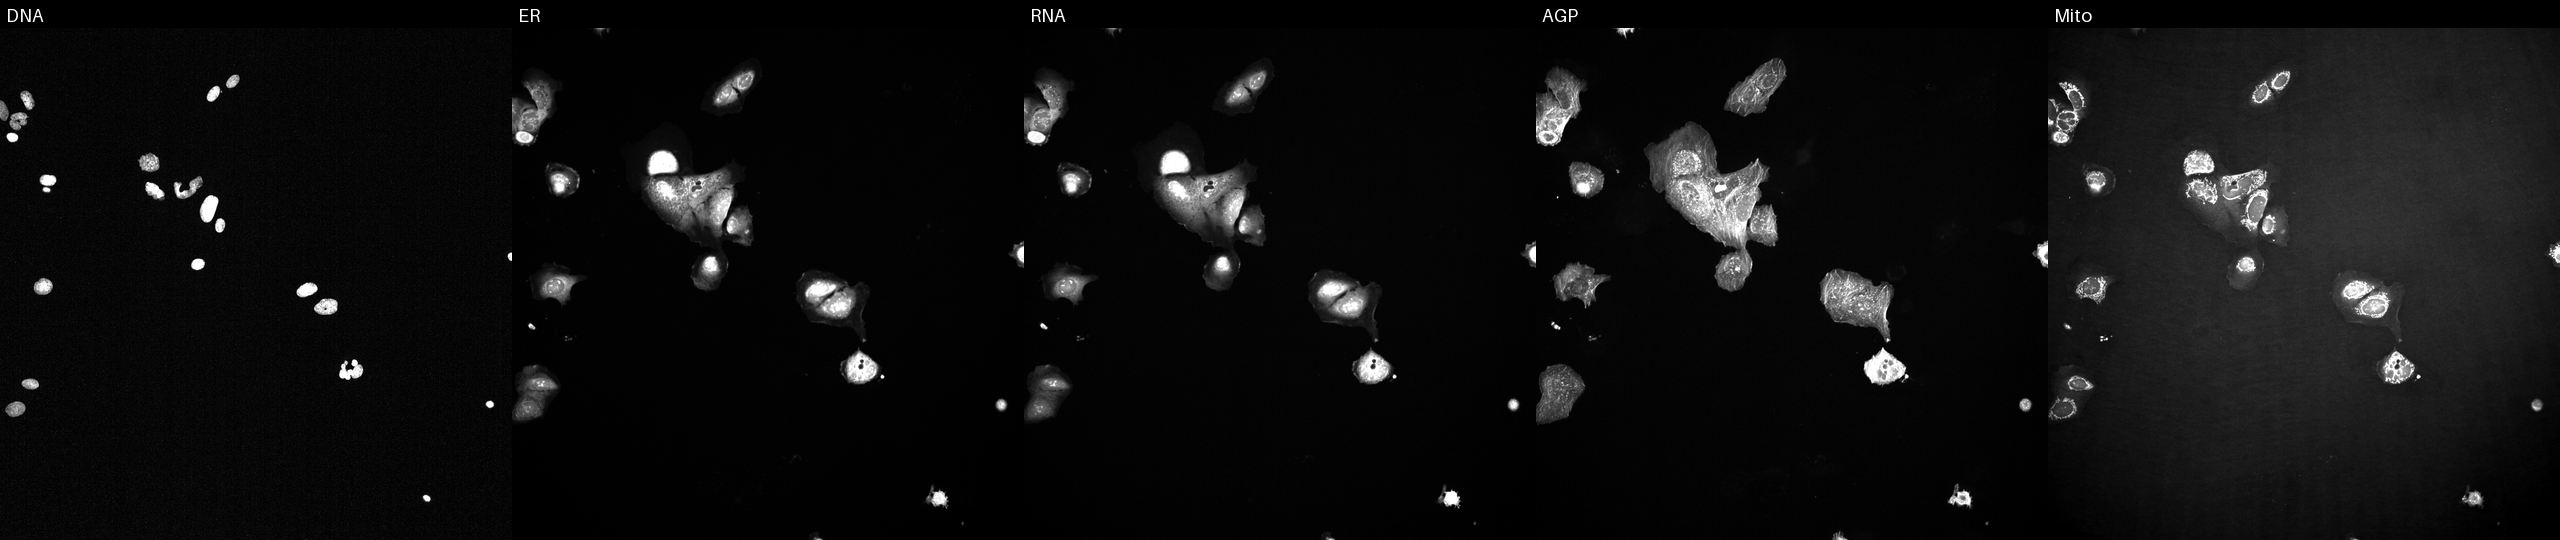
Five-channel Cell Painting image of U2OS cells perturbed with a small-molecule compound [SMILES: N=c1cc(C(F)(F)F)c(-c2cc(N3CCOCC3)nc(N3CCOCC3)n2)c[nH]1] (JUMP id JCP2022_013856). Channels (left→right): Hoechst 33342, concanavalin A, SYTO 14, phalloidin and WGA, MitoTracker.